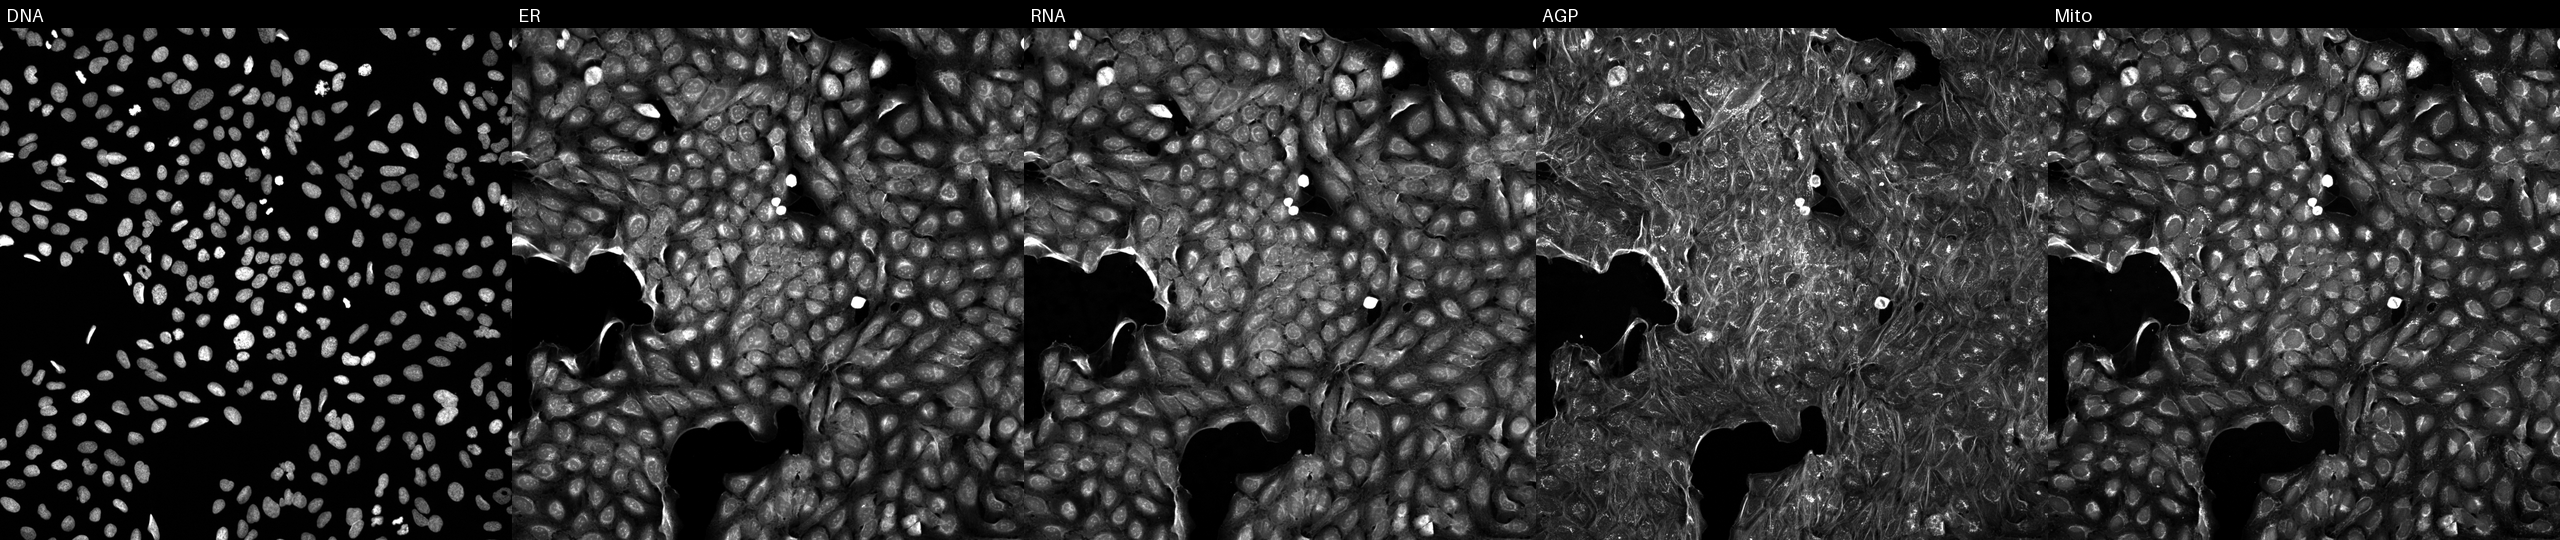
High-content fluorescence microscopy (Cell Painting). Cell line: U2OS. Perturbation: exposed to a small-molecule compound (JUMP id JCP2022_114100). The five panels, left to right, show Hoechst 33342, concanavalin A, SYTO 14, phalloidin and WGA, MitoTracker. Source 5, plate APTJUM105, well O05.